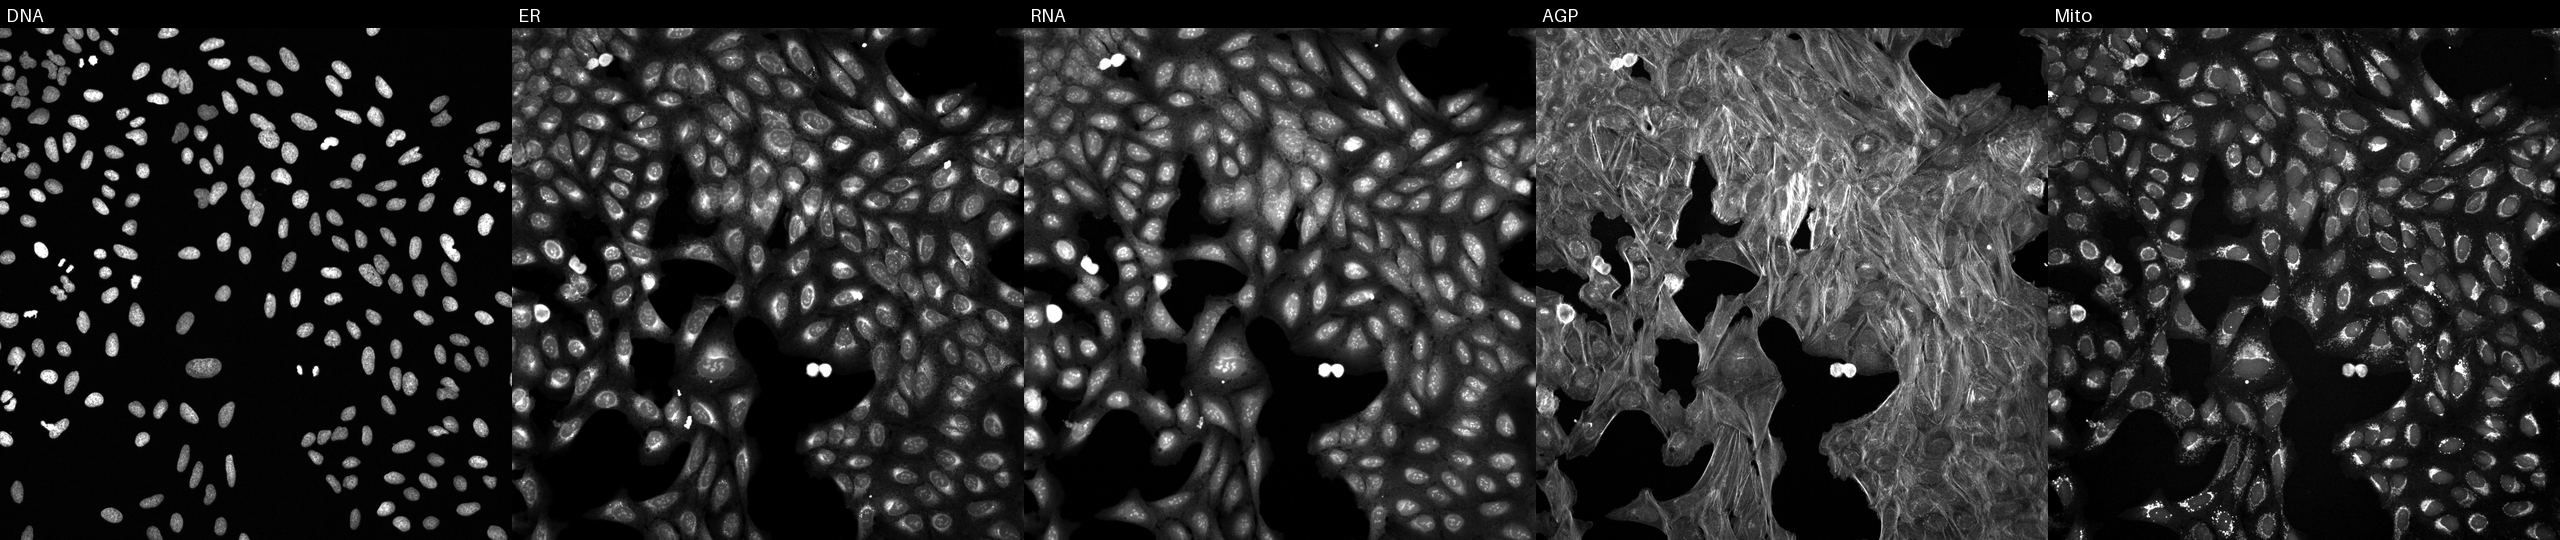
From left to right: DNA, ER, RNA, AGP, and Mito. U2OS osteosarcoma cells exposed to DMSO alone as a negative control (JUMP id JCP2022_033924). Cell Painting assay, JUMP-CP dataset. Source 6, plate 110000293083, well L02.